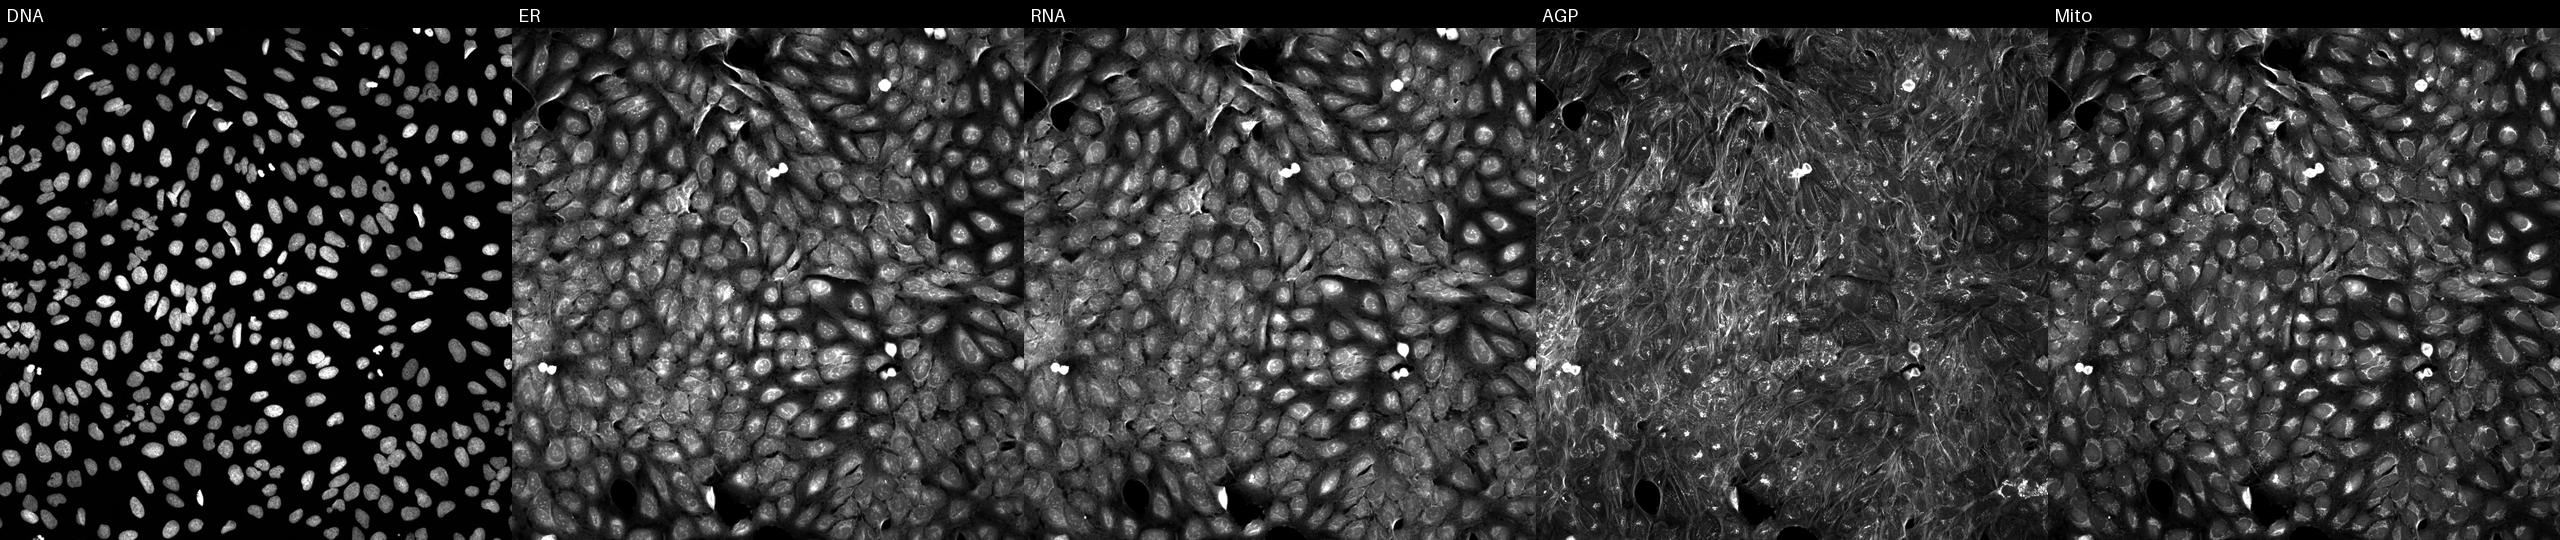
Channels (left→right): DNA (nuclei); ER (endoplasmic reticulum); RNA (nucleoli and cytoplasmic RNA); AGP (actin cytoskeleton, Golgi, and plasma membrane); Mito (mitochondria). U2OS osteosarcoma cells perturbed with a small-molecule compound (InChIKey MCCHSDFMDFJWSF-UHFFFAOYSA-N) (JUMP id JCP2022_053177). Cell Painting assay, JUMP-CP dataset.